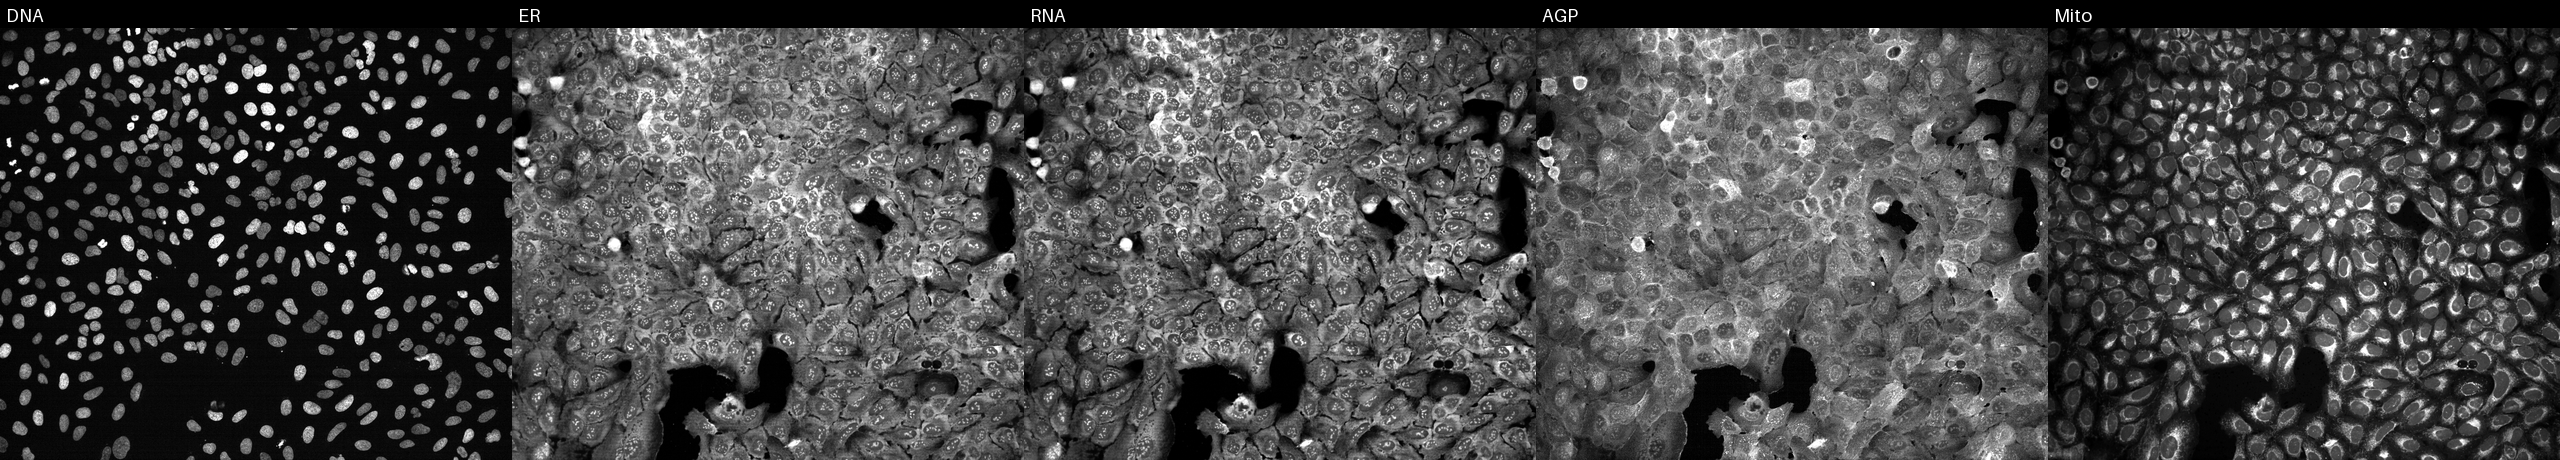
The five panels, left to right, show DNA (nuclei); ER (endoplasmic reticulum); RNA (nucleoli and cytoplasmic RNA); AGP (actin cytoskeleton, Golgi, and plasma membrane); Mito (mitochondria). U2OS osteosarcoma cells with NCEH1 knocked out by CRISPR (JUMP id JCP2022_804446). Cell Painting assay, JUMP-CP dataset.